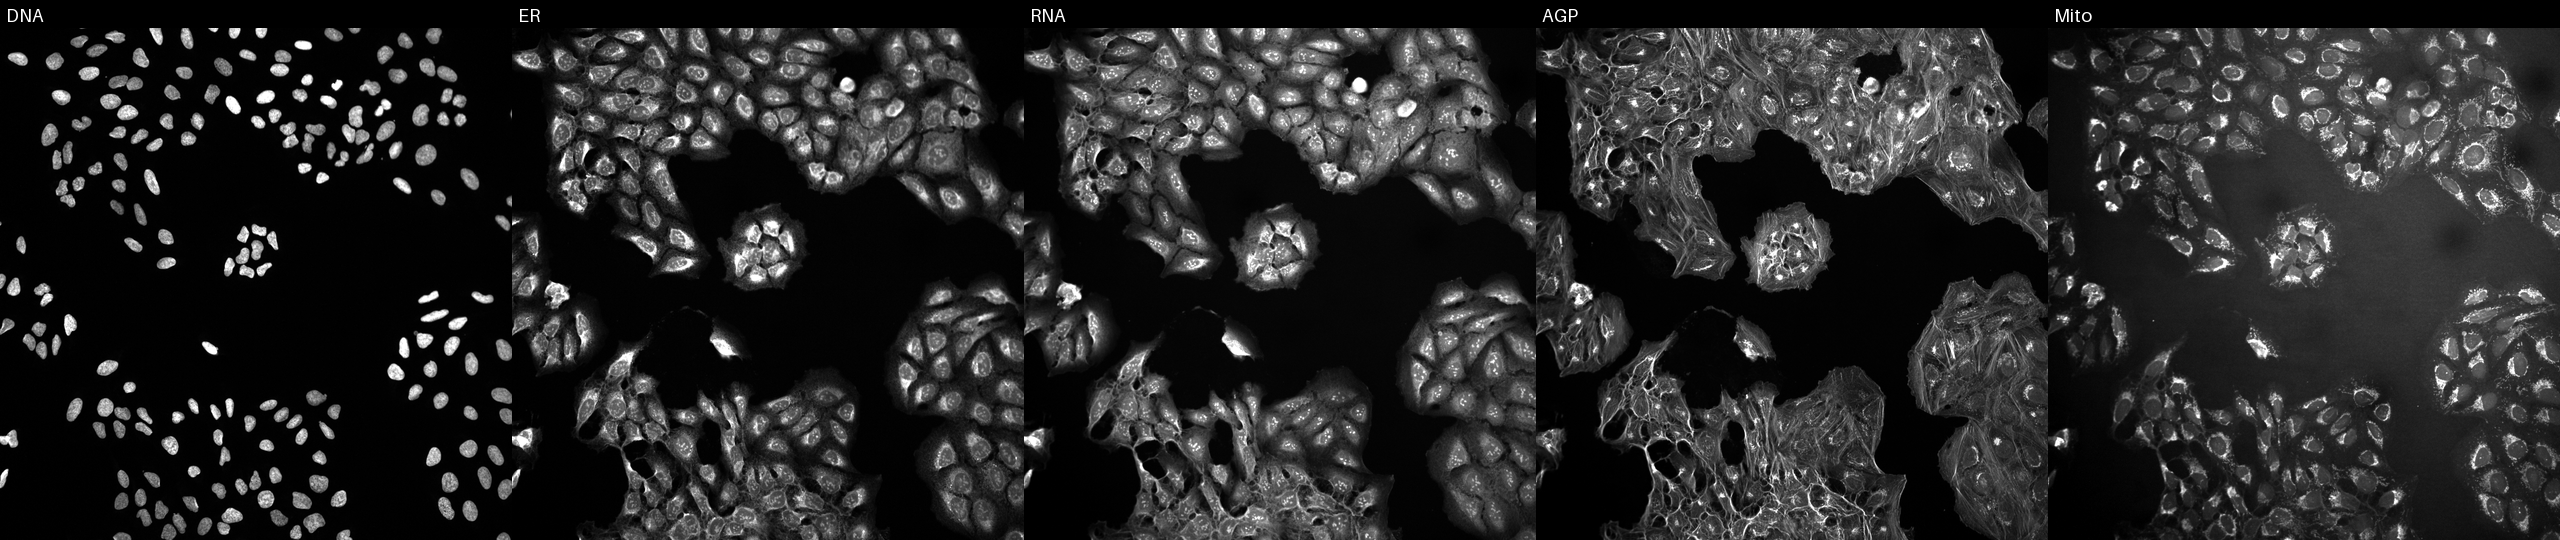
JUMP Cell Painting — COMPOUND plate. U2OS cells in an empty control well (no perturbation) (JUMP id JCP2022_999999). Panels show, left to right, DNA, ER, RNA, AGP, and Mito.